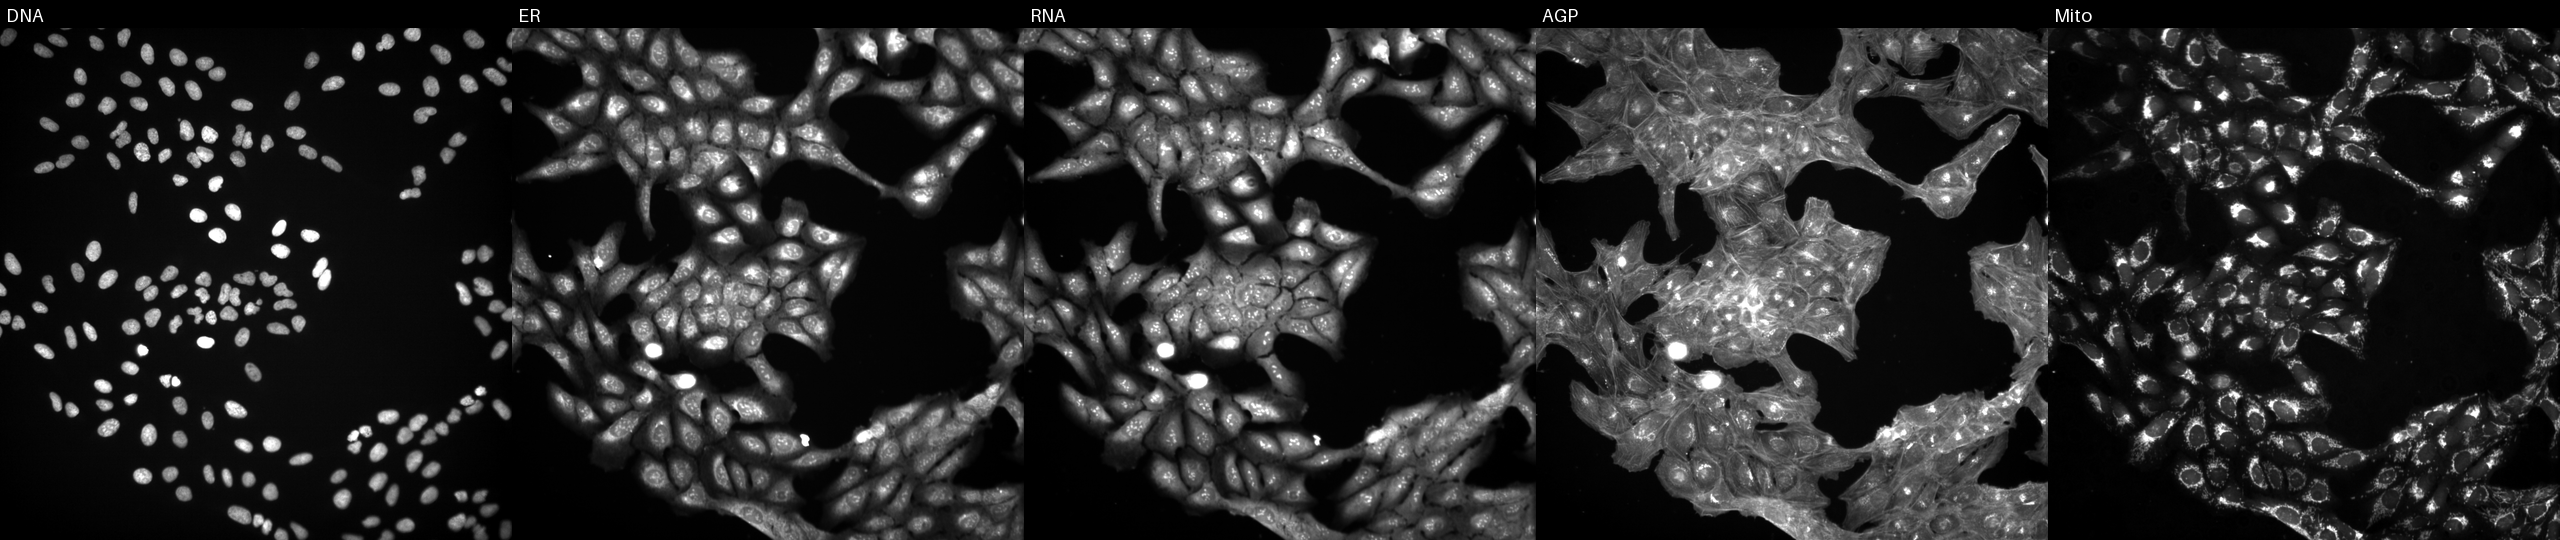
From left to right: Hoechst 33342, concanavalin A, SYTO 14, phalloidin and WGA, MitoTracker. U2OS osteosarcoma cells exposed to a small-molecule compound (InChIKey XXYGTCZJJLTAGH-UHFFFAOYSA-N) (JUMP id JCP2022_106781). Cell Painting assay, JUMP-CP dataset.